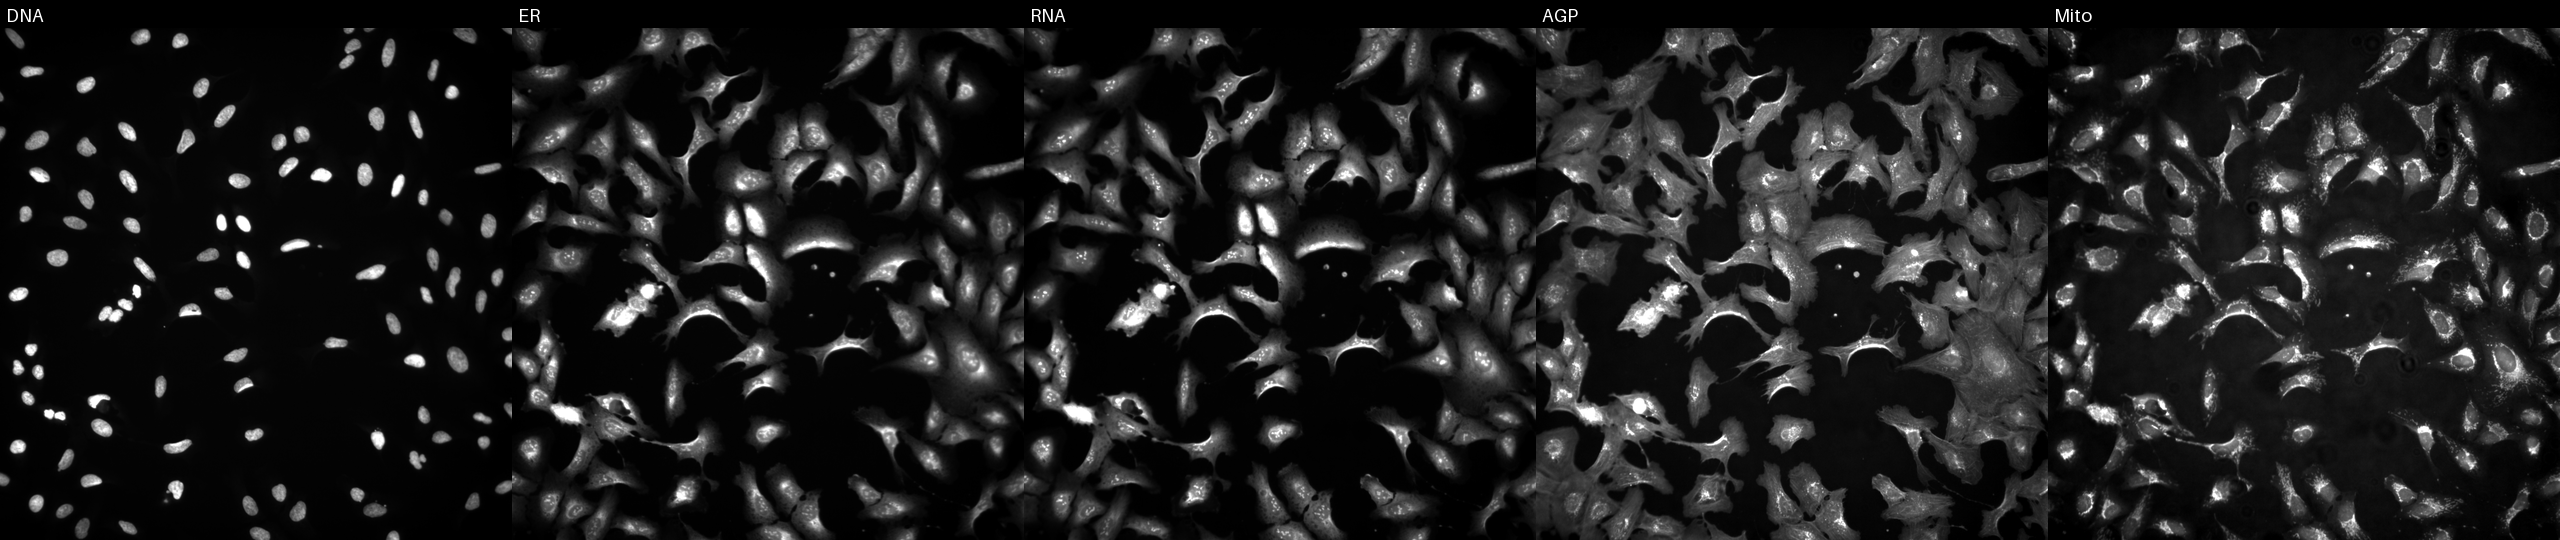
JUMP Cell Painting — ORF plate. U2OS cells transduced with an ORF construct for FLT1 (JUMP id JCP2022_913673). Channels (left→right): DNA, ER, RNA, AGP, and Mito. Source 4, plate BR00123945, well D23.